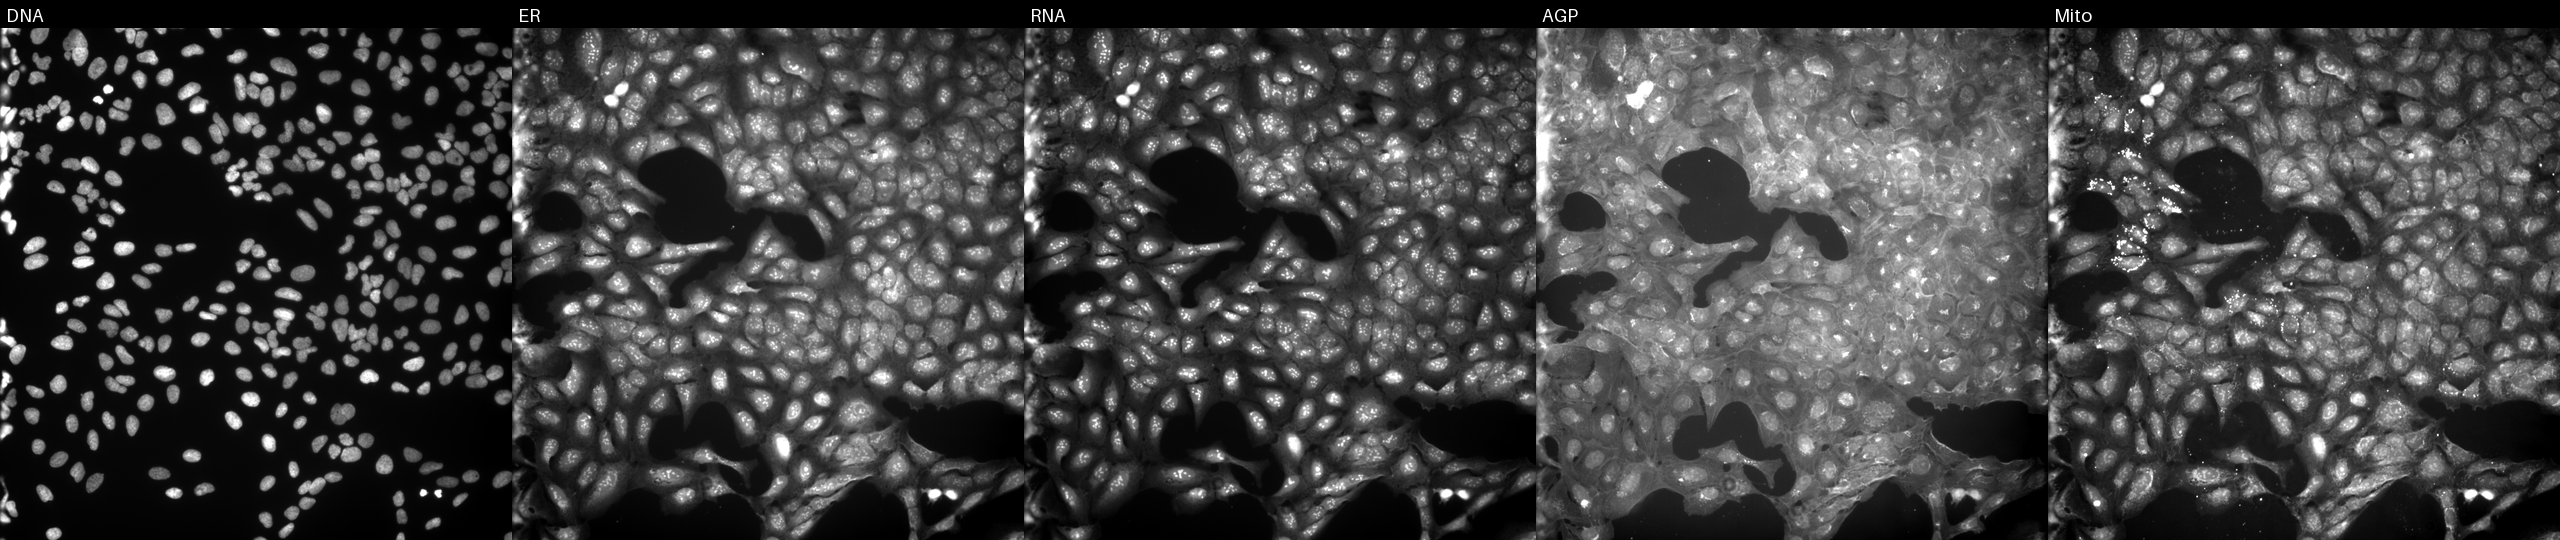
Five-channel Cell Painting image of U2OS cells perturbed with a small-molecule compound (InChIKey AQSCTJSHADQYBW-UHFFFAOYSA-N) [SMILES: C#CCOc1ccc(C=c2c(=C)[nH]n(-c3ccc(S(N)(=O)=O)cc3)c2=O)cc1OC]. Channels (left→right): DNA (nuclei); ER (endoplasmic reticulum); RNA (nucleoli and cytoplasmic RNA); AGP (actin cytoskeleton, Golgi, and plasma membrane); Mito (mitochondria).